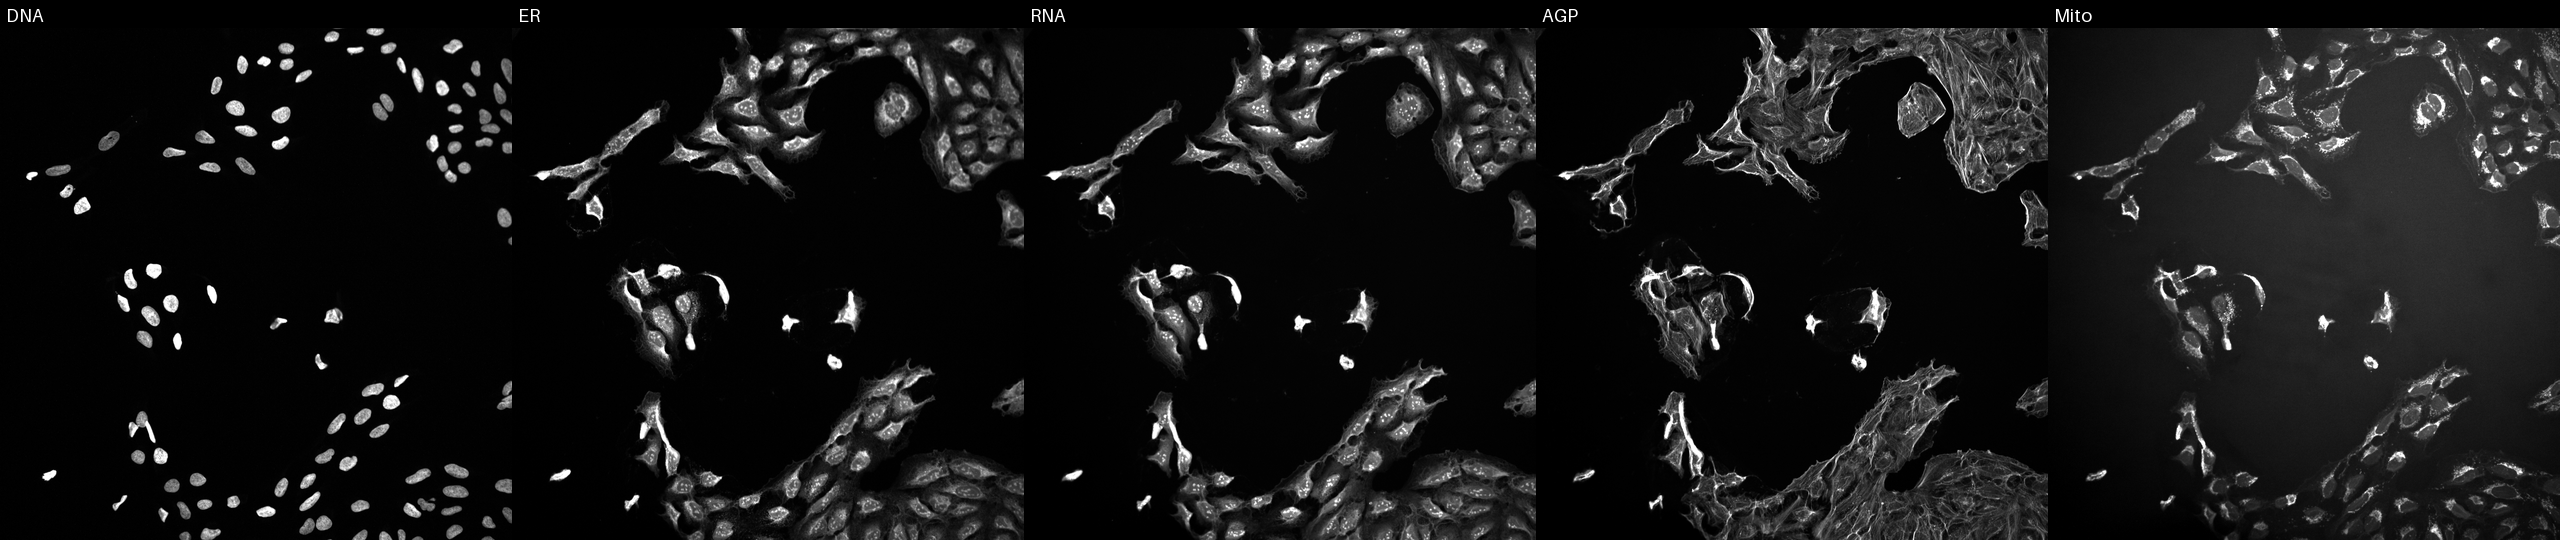
The five panels, left to right, show Hoechst 33342, concanavalin A, SYTO 14, phalloidin and WGA, MitoTracker. U2OS osteosarcoma cells perturbed with a small-molecule compound (JUMP id JCP2022_021678). Cell Painting assay, JUMP-CP dataset.